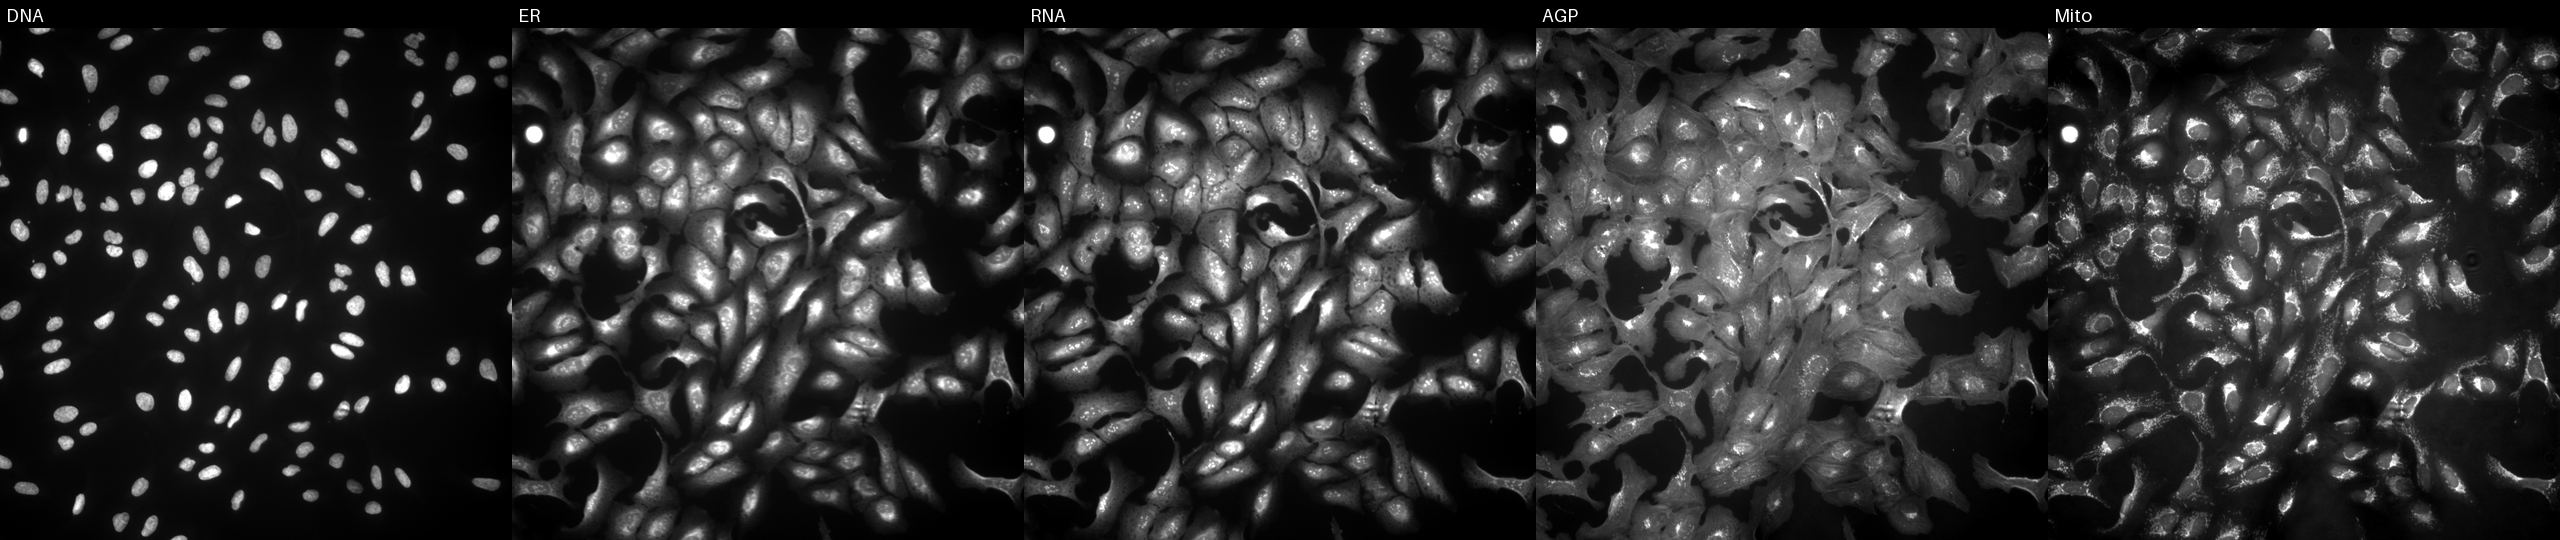
This image strip shows the five Cell Painting channels for a single field of U2OS cells overexpressing ST6GAL2 via ORF transduction (JUMP id JCP2022_911963). Panels show, left to right, DNA, ER, RNA, AGP, and Mito.